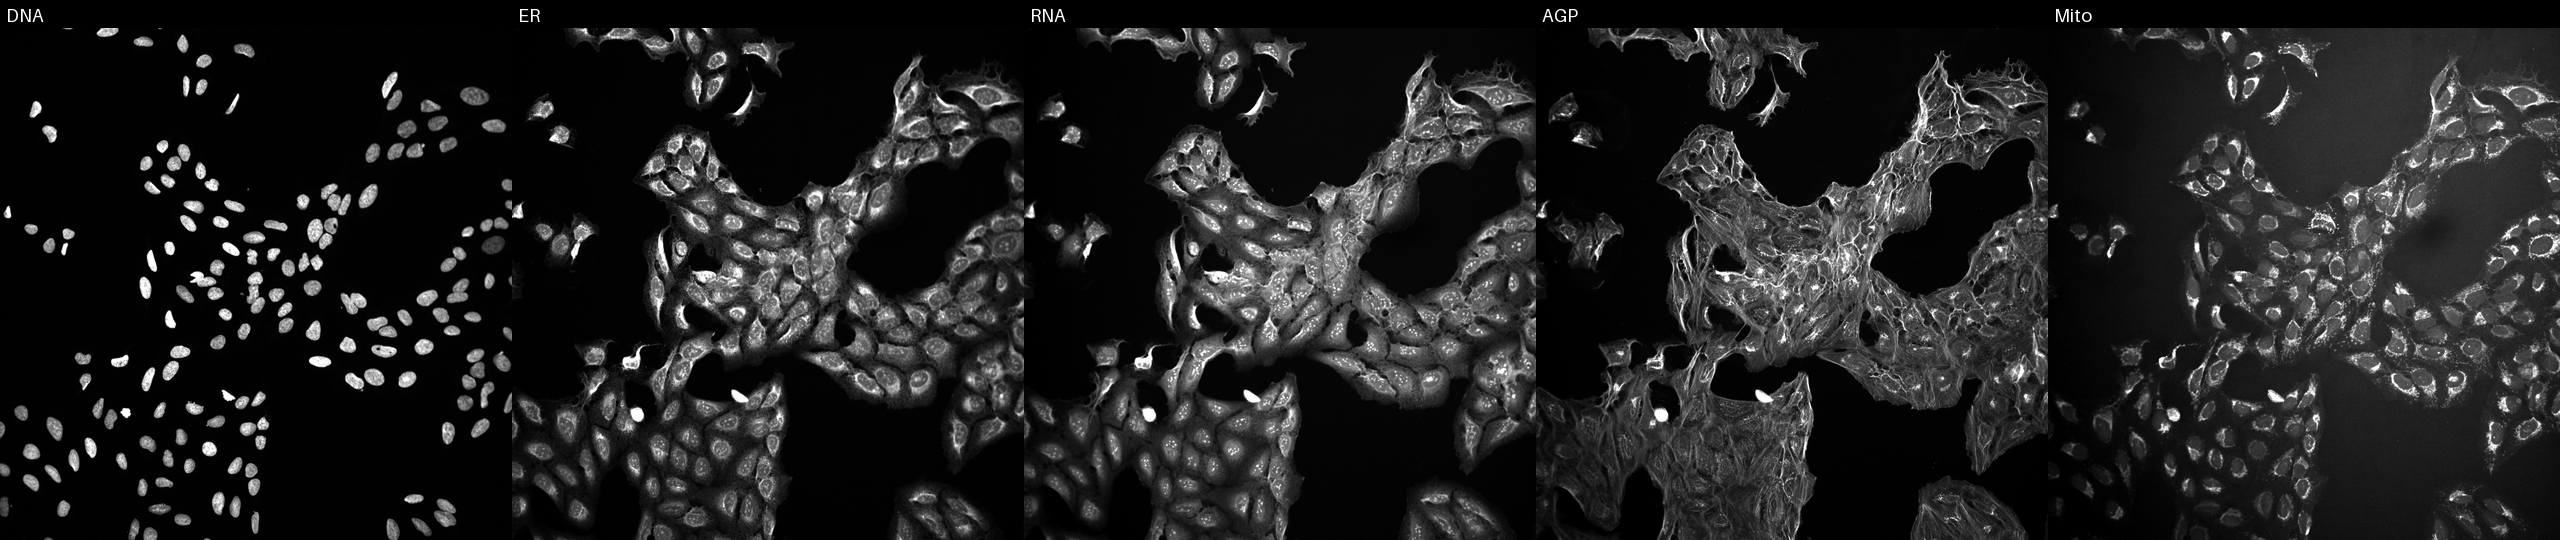
JUMP Cell Painting — COMPOUND plate. U2OS cells treated with a small-molecule compound (InChIKey KOZVDCACPKBFCF-UHFFFAOYSA-N) (JUMP id JCP2022_046044). The five panels, left to right, show DNA, ER, RNA, AGP, and Mito. Source 10, plate Dest210531-152324, well K18.